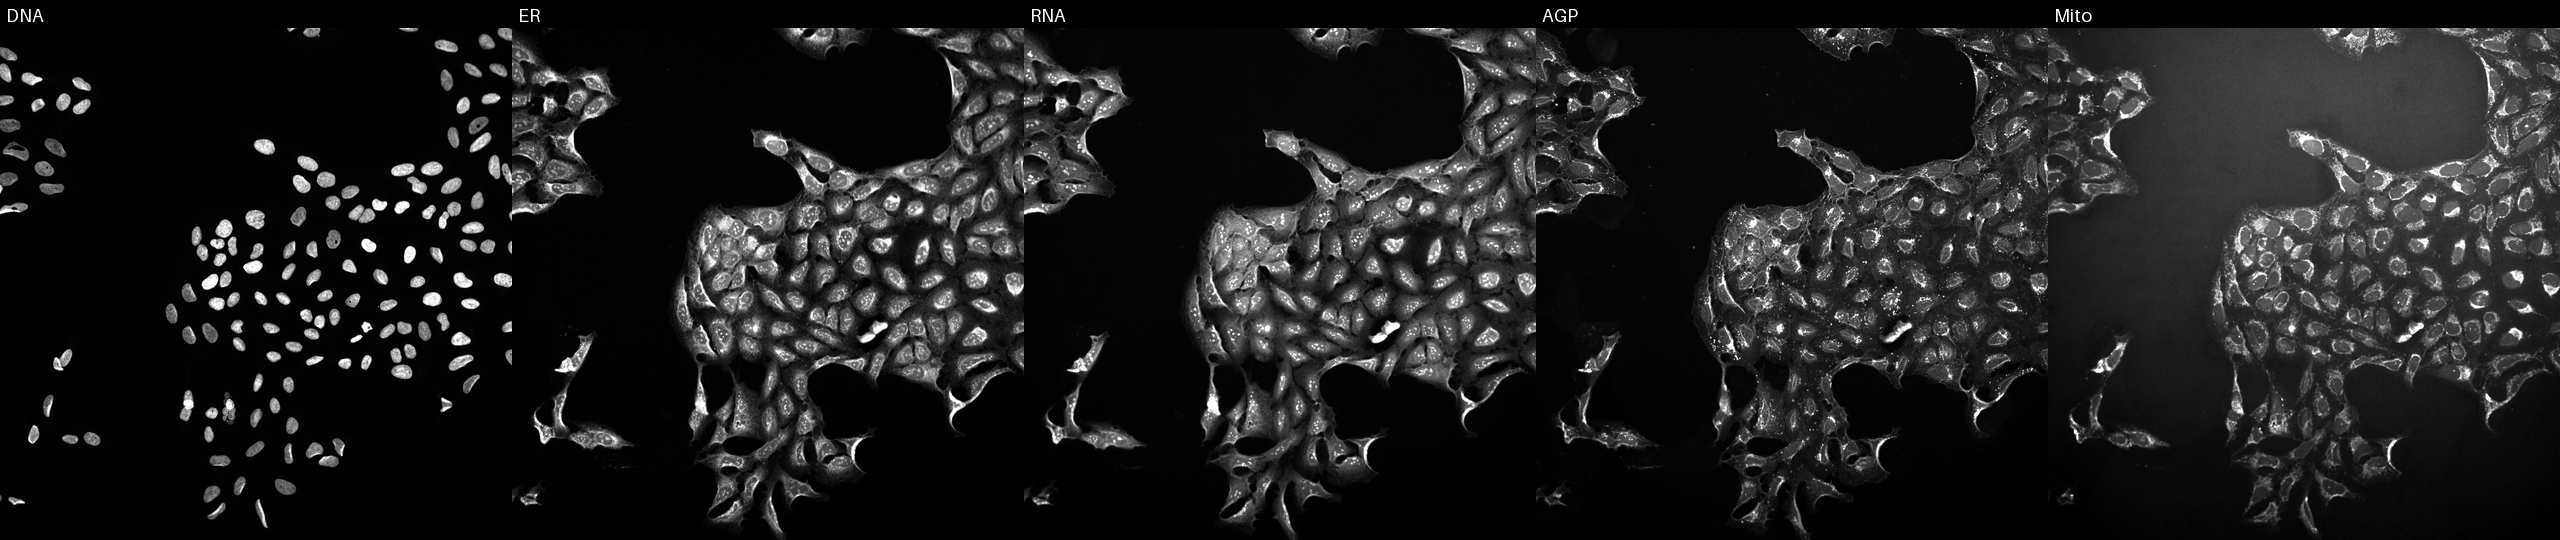
Five-channel Cell Painting image of U2OS cells treated with a small-molecule compound (InChIKey UXUQIRNFBFRPAC-UHFFFAOYSA-N) (JUMP id JCP2022_092256). From left to right: DNA, ER, RNA, AGP, and Mito. Source 10, plate Dest210803-153958, well P01.